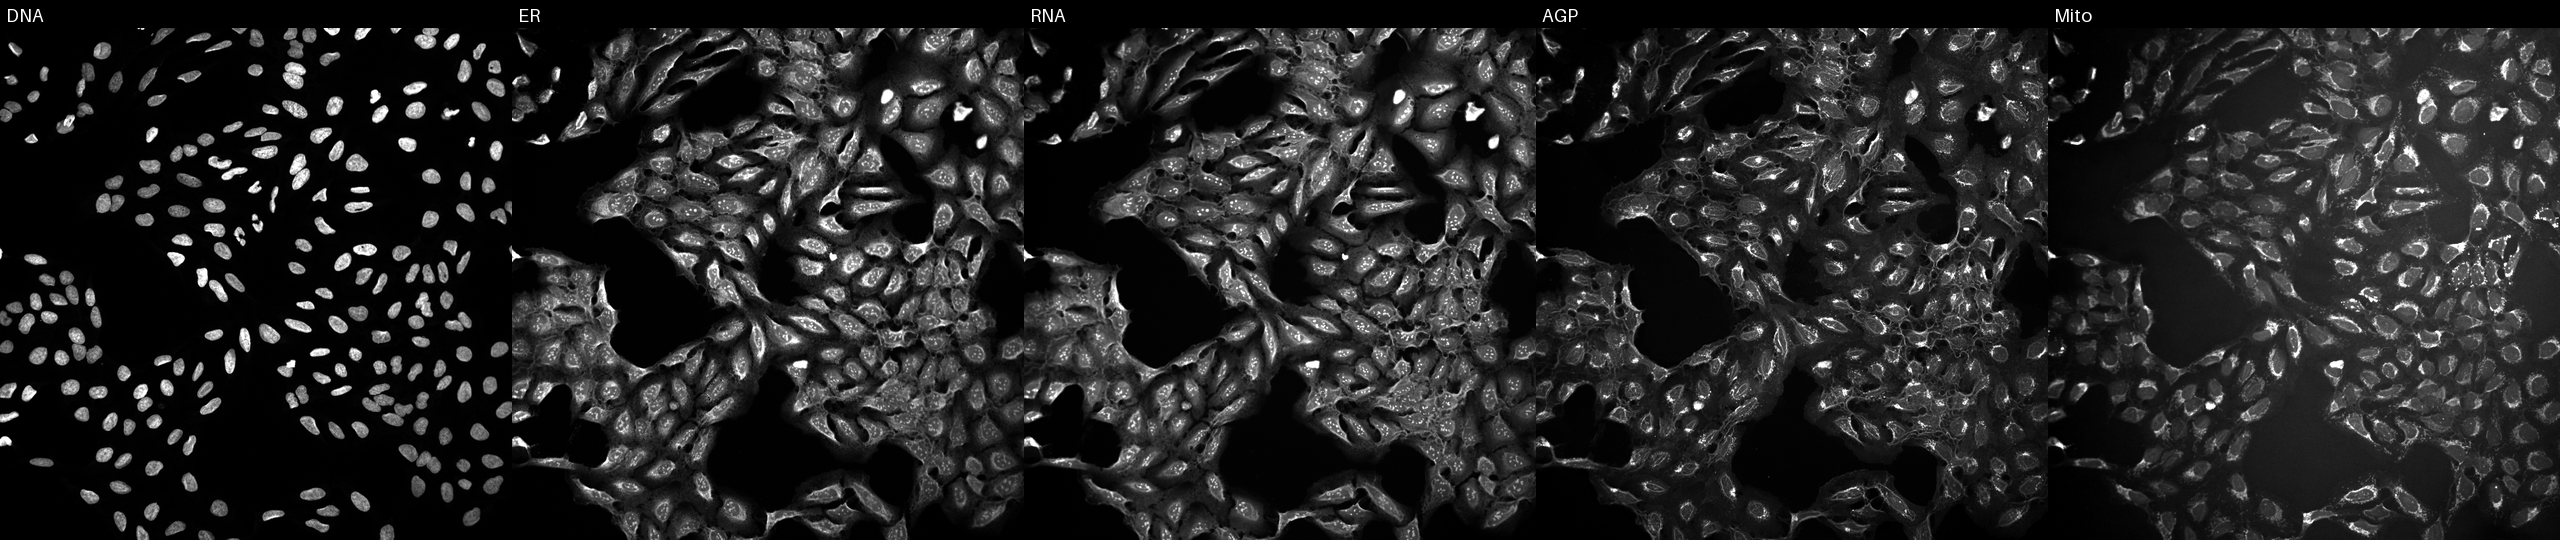
This image strip shows the five Cell Painting channels for a single field of U2OS cells treated with a small-molecule compound (InChIKey HWHLPVGTWGOCJO-UHFFFAOYSA-N). Channels (left→right): DNA (nuclei); ER (endoplasmic reticulum); RNA (nucleoli and cytoplasmic RNA); AGP (actin cytoskeleton, Golgi, and plasma membrane); Mito (mitochondria).